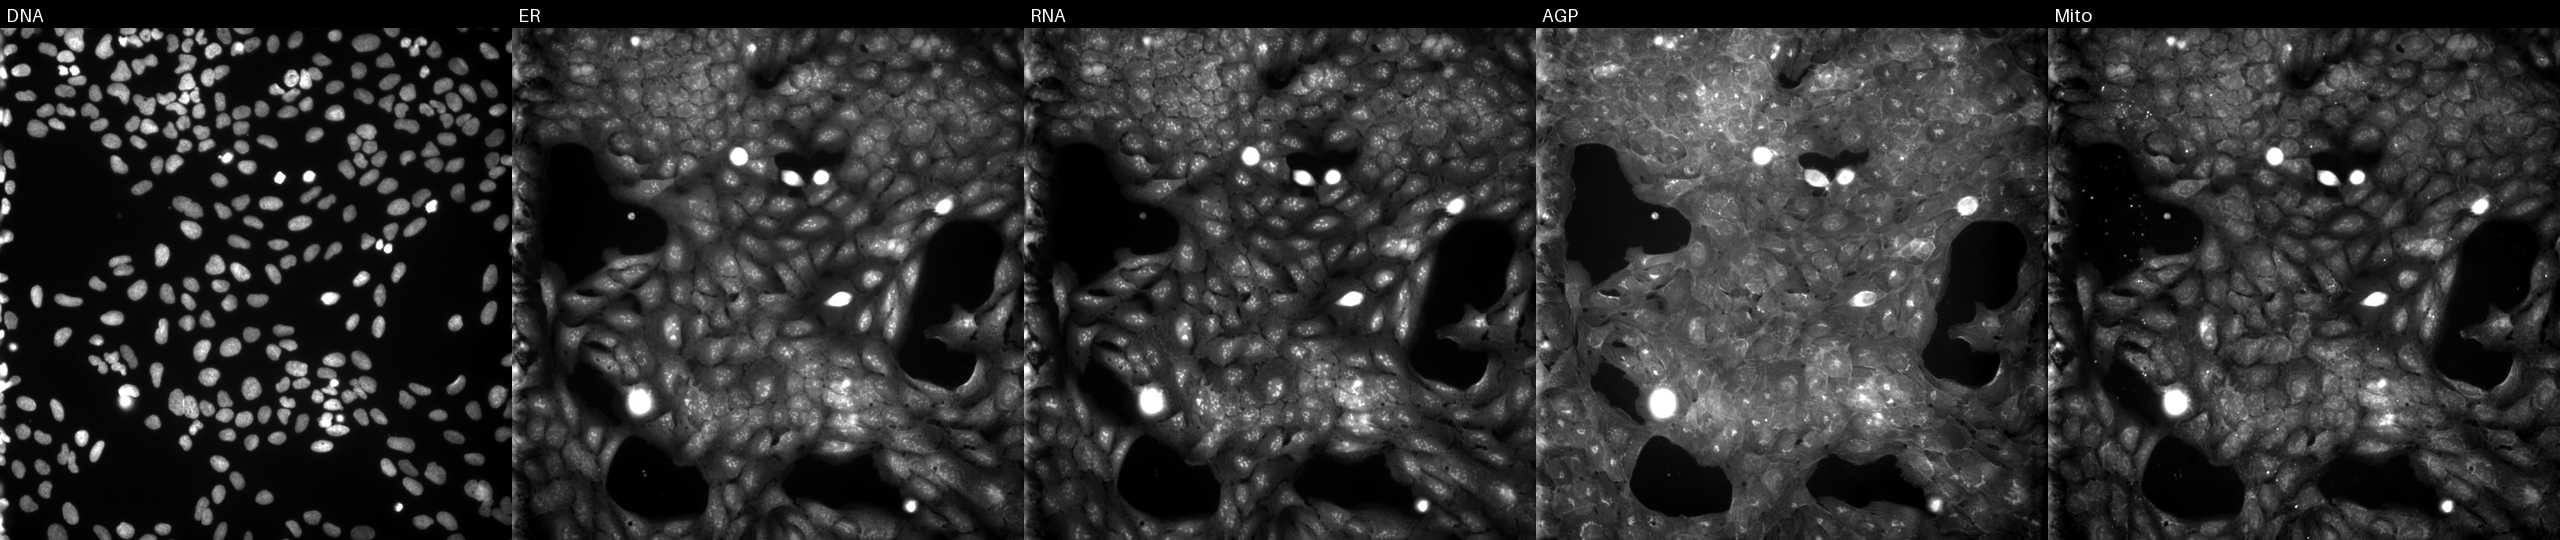
JUMP Cell Painting — COMPOUND plate. U2OS cells perturbed with a small-molecule compound (InChIKey SPABMCLDHGNLFQ-UHFFFAOYSA-N) [SMILES: CN(C)c1ccc(C(=O)C=Cc2cccnc2)cc1]. From left to right: DNA (nuclei); ER (endoplasmic reticulum); RNA (nucleoli and cytoplasmic RNA); AGP (actin cytoskeleton, Golgi, and plasma membrane); Mito (mitochondria).